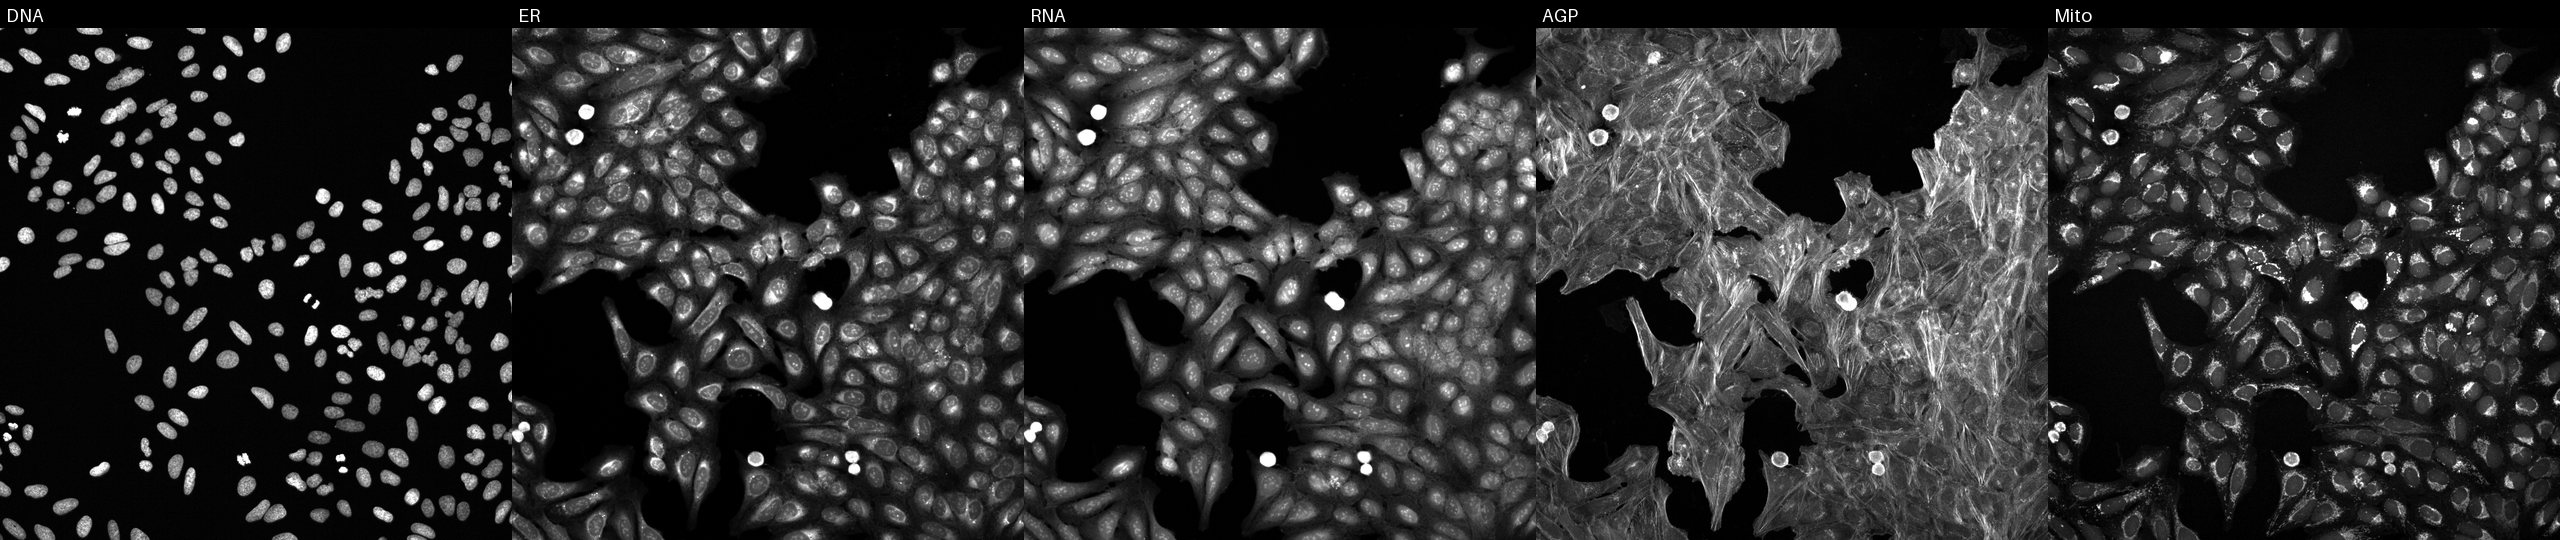
JUMP Cell Painting — COMPOUND plate. U2OS cells perturbed with a small-molecule compound. From left to right: DNA, ER, RNA, AGP, and Mito.